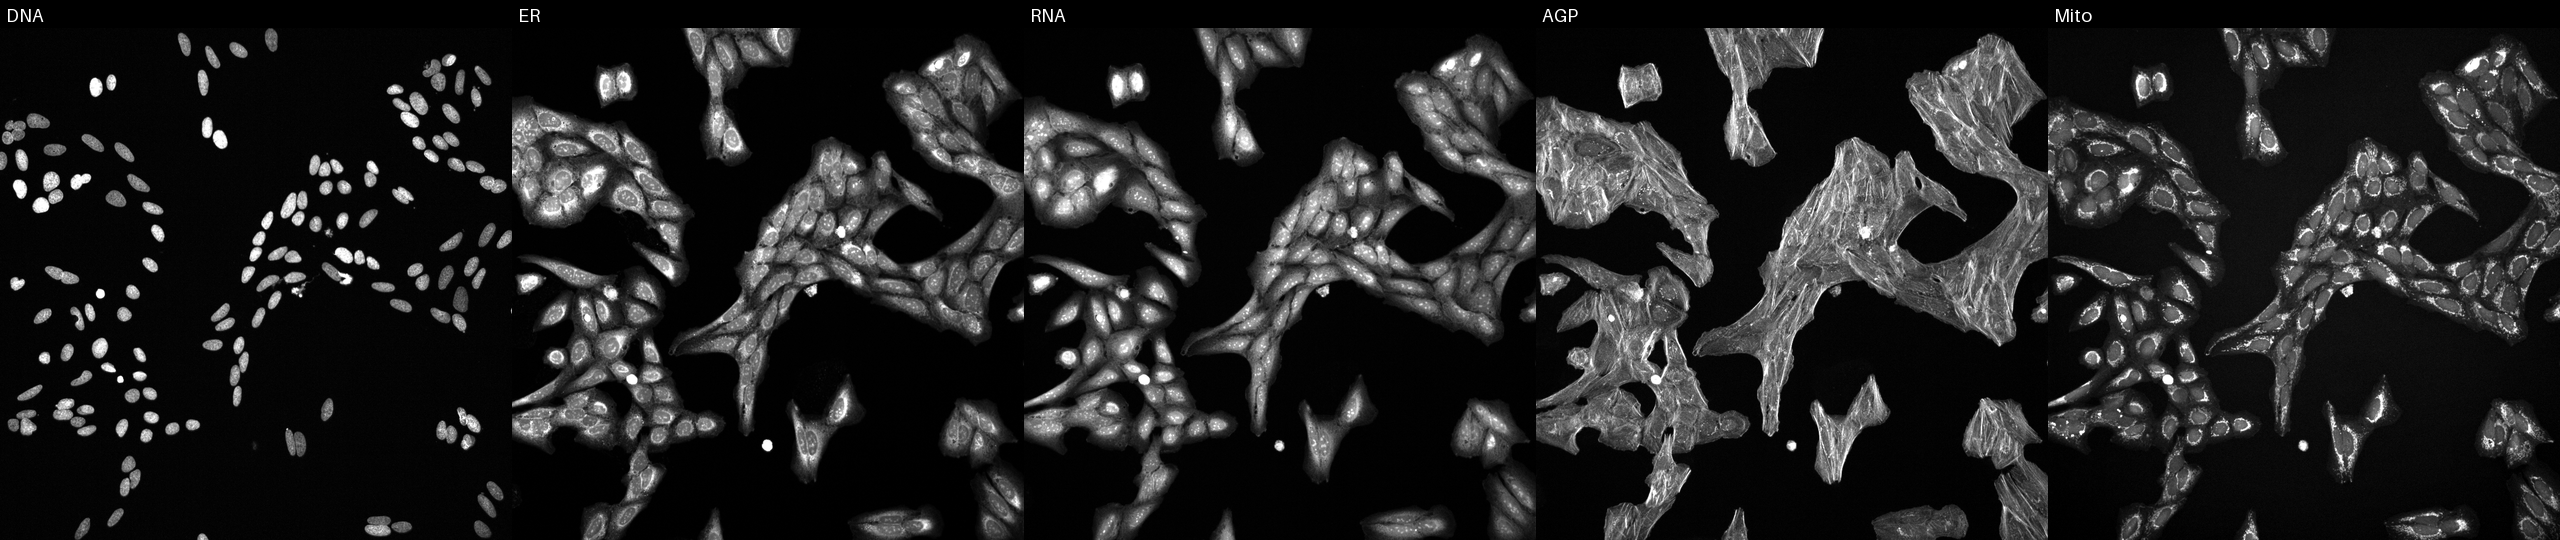
High-content fluorescence microscopy (Cell Painting). Cell line: U2OS. Perturbation: exposed to a small-molecule compound (JUMP id JCP2022_047545). From left to right: DNA, ER, RNA, AGP, and Mito. Source 6, plate 110000293093, well P21.